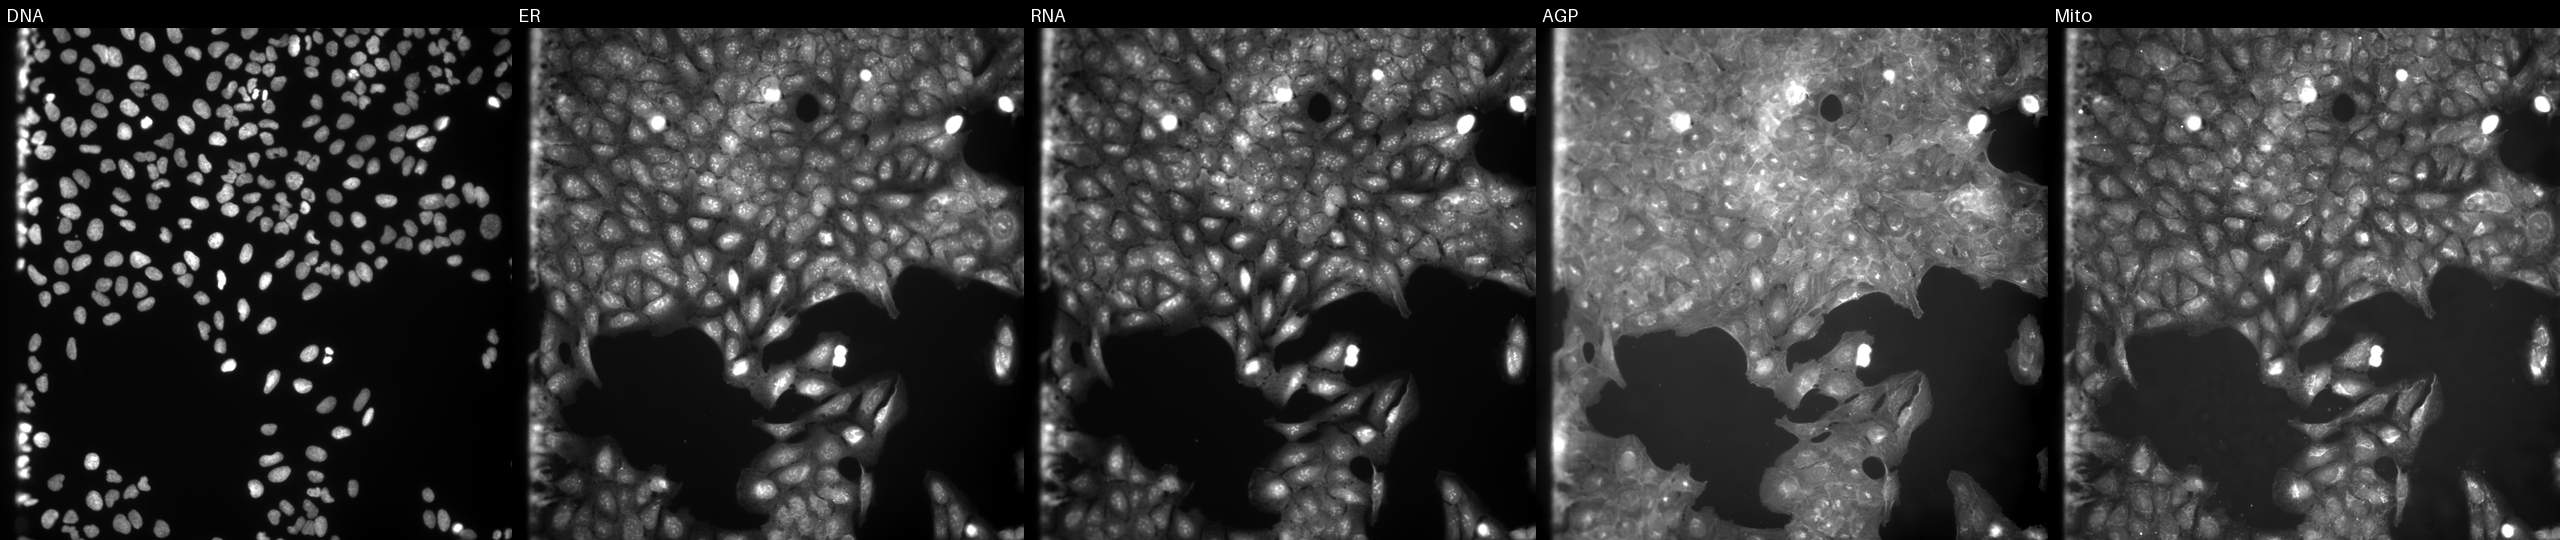
JUMP Cell Painting — COMPOUND plate. U2OS cells exposed to a small-molecule compound (InChIKey HBYFHURSCVIIAA-UHFFFAOYSA-N) (JUMP id JCP2022_029221). The five panels, left to right, show Hoechst 33342, concanavalin A, SYTO 14, phalloidin and WGA, MitoTracker.